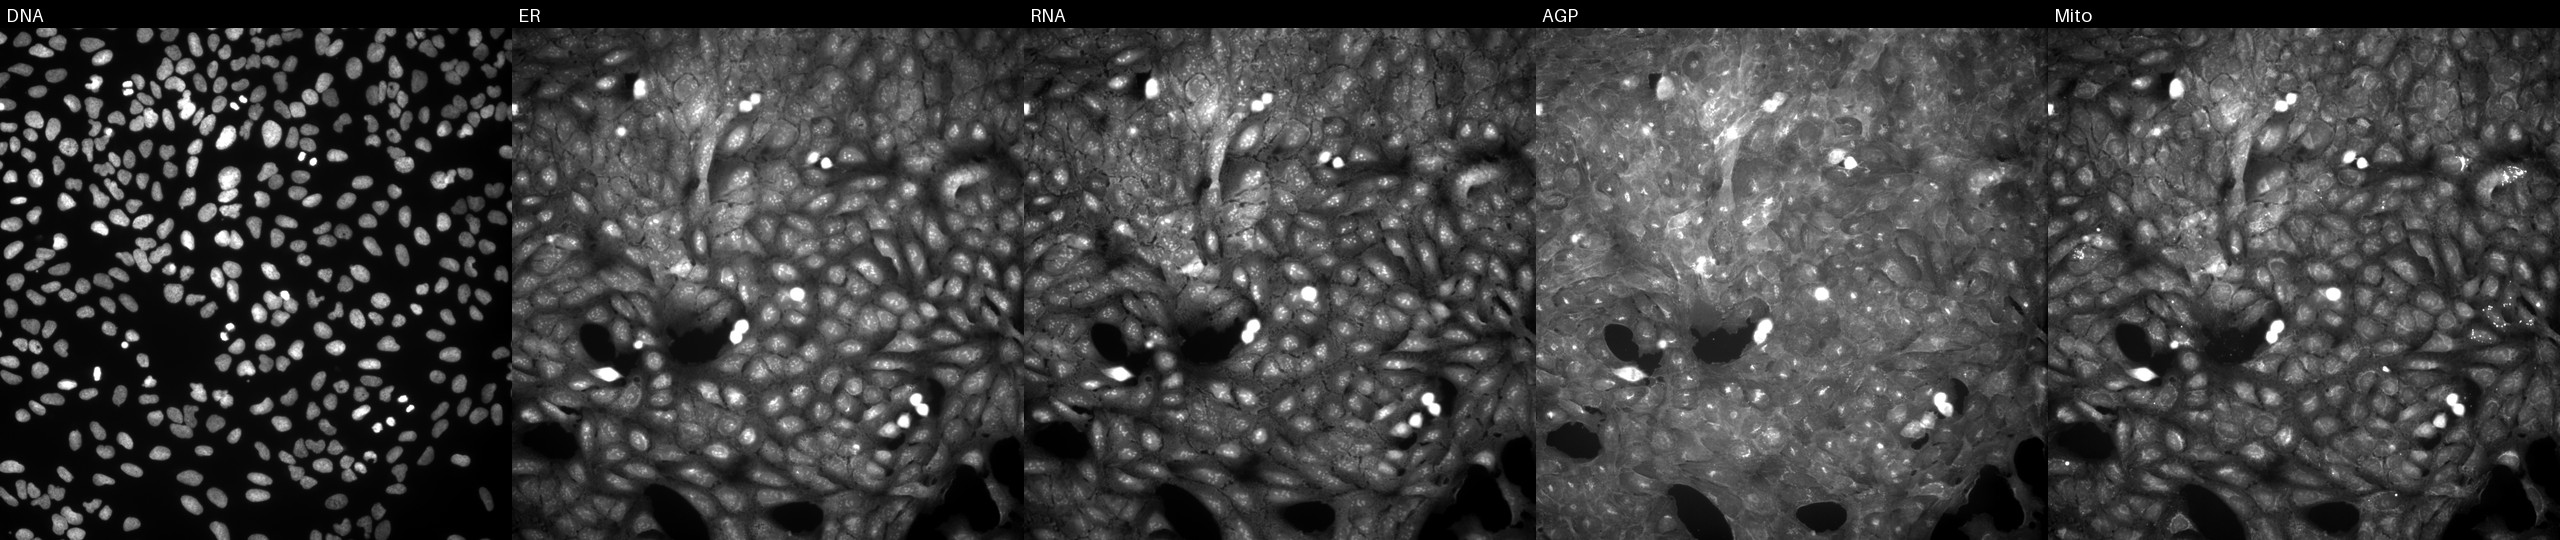
Channels (left→right): DNA, ER, RNA, AGP, and Mito. U2OS osteosarcoma cells treated with a small-molecule compound (InChIKey NSVYZJLEMRLKSC-UHFFFAOYSA-N). Cell Painting assay, JUMP-CP dataset.